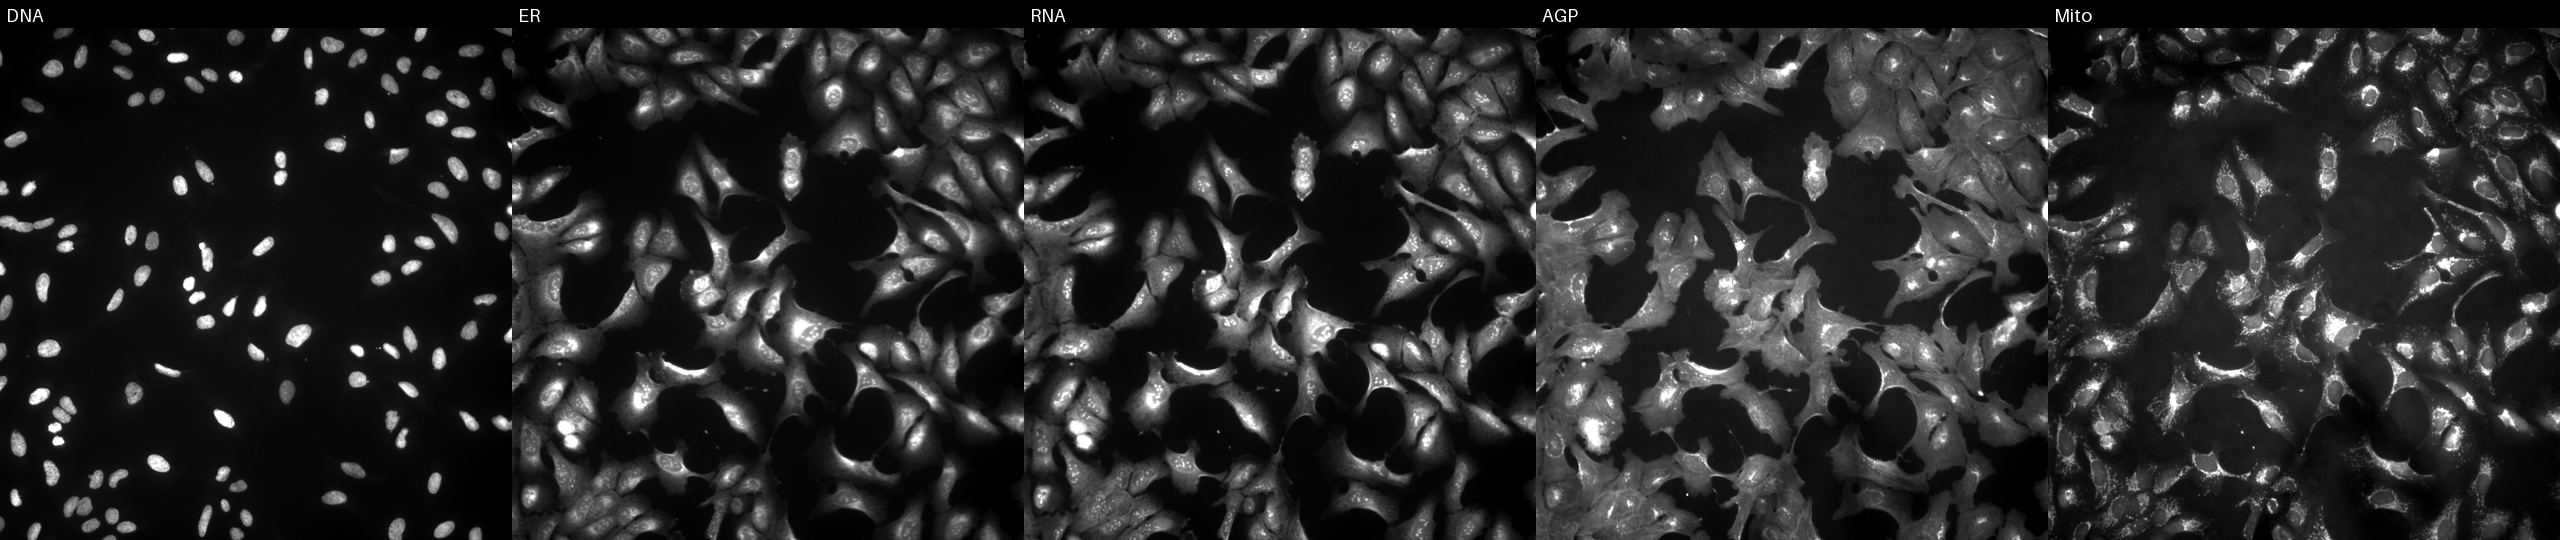
Five-channel Cell Painting image of U2OS cells overexpressing DCTN4 via ORF transduction (JUMP id JCP2022_907704). Channels (left→right): DNA, ER, RNA, AGP, and Mito.